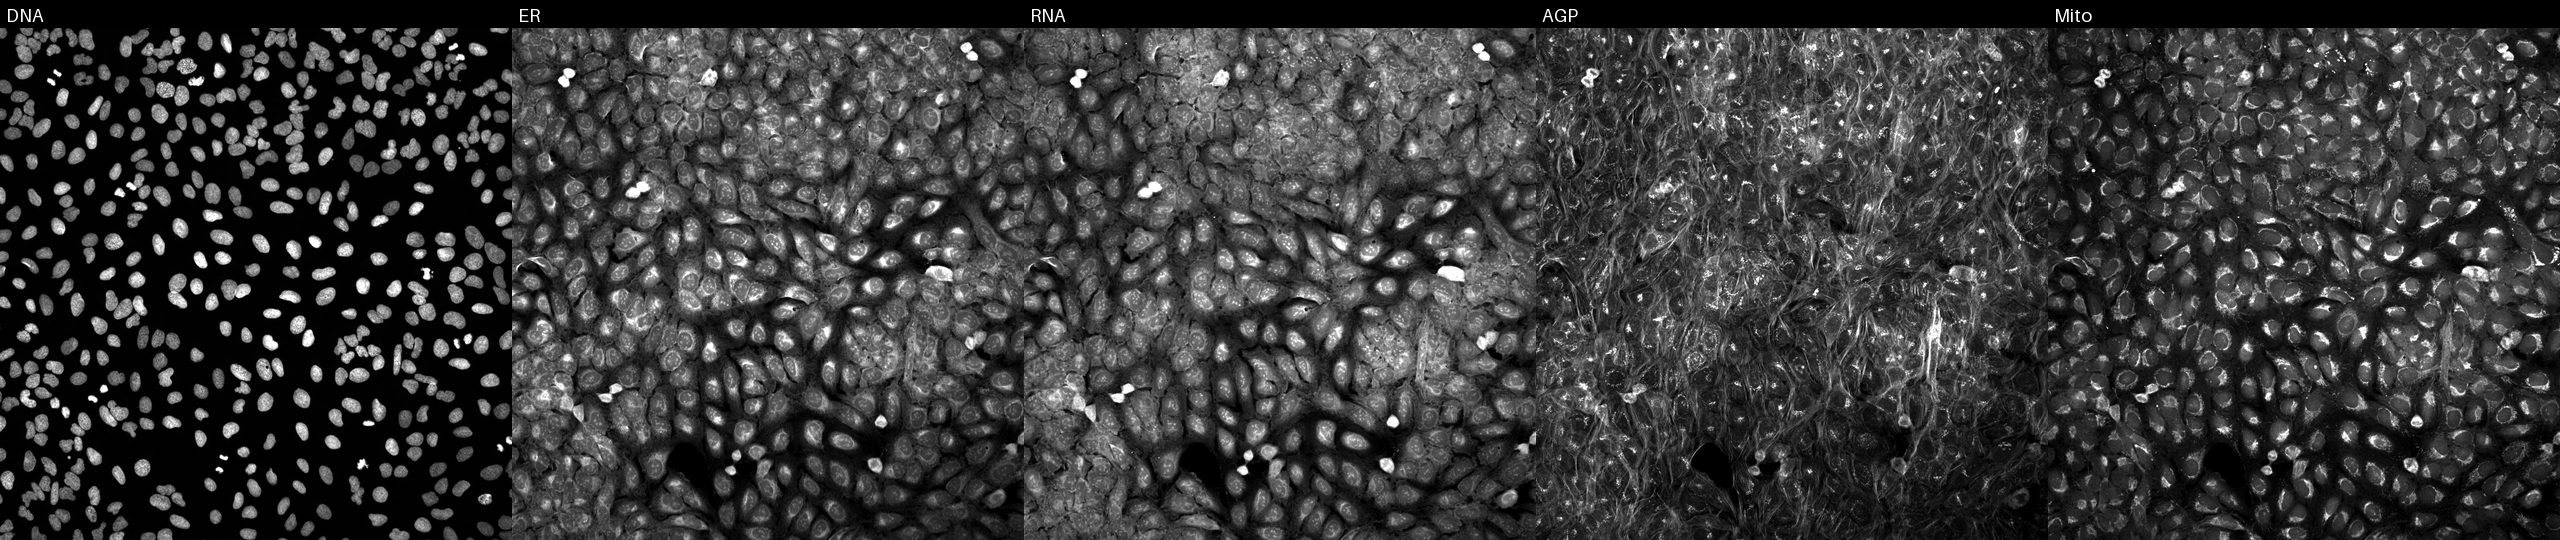
High-content fluorescence microscopy (Cell Painting). Cell line: U2OS. Perturbation: treated with DMSO vehicle only (negative control) (JUMP id JCP2022_033924). Panels show, left to right, Hoechst 33342, concanavalin A, SYTO 14, phalloidin and WGA, MitoTracker. Source 5, plate ACPJUM051, well F24.